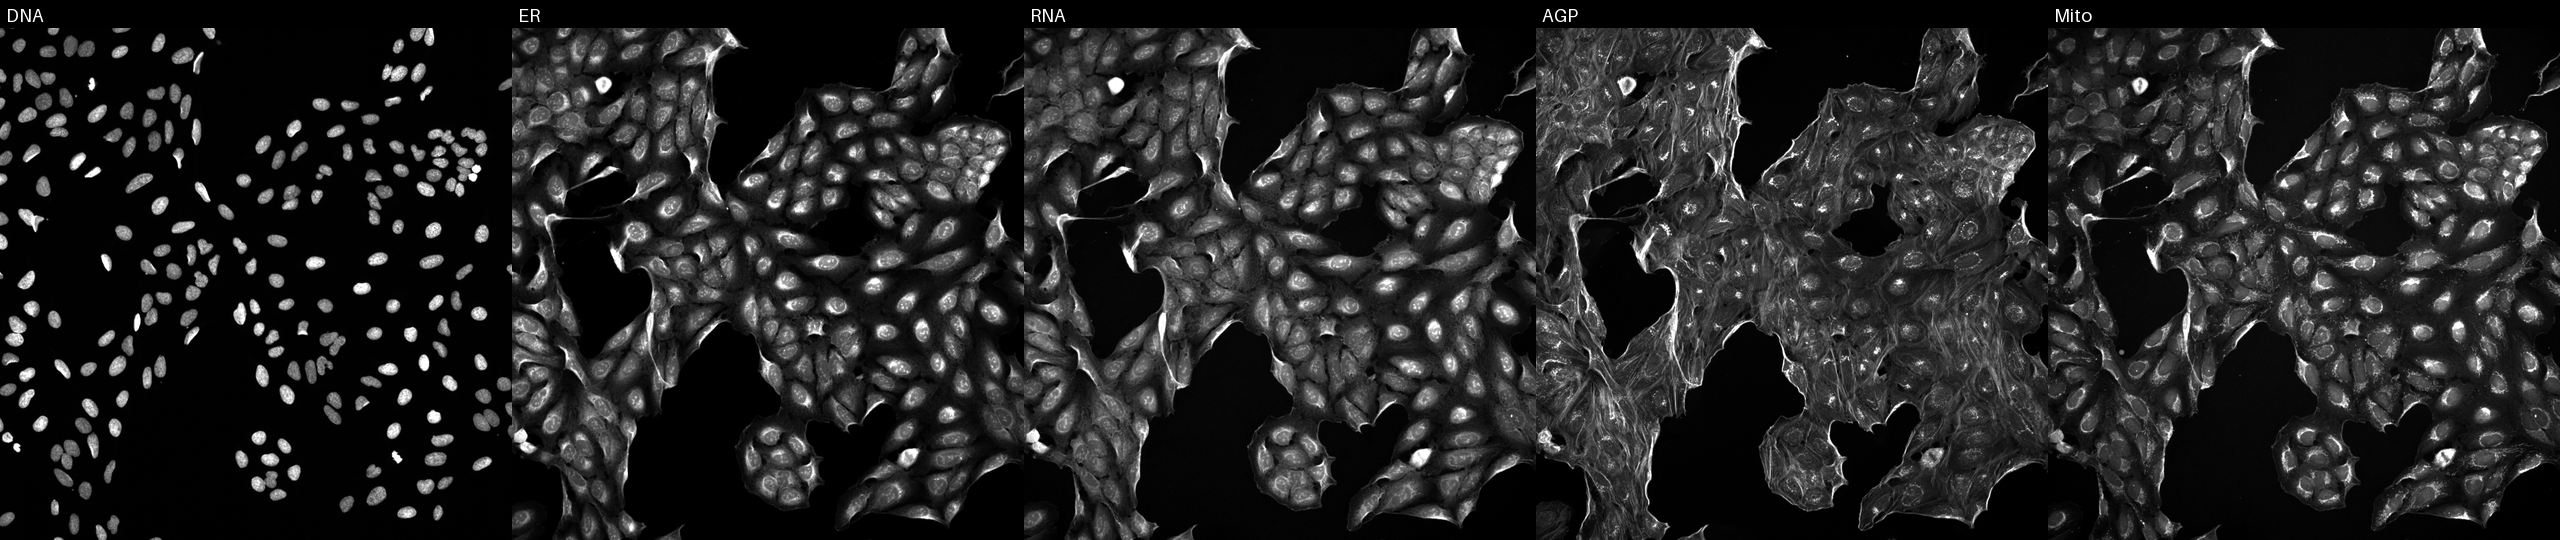
The five panels, left to right, show DNA, ER, RNA, AGP, and Mito. U2OS osteosarcoma cells exposed to a small-molecule compound (InChIKey NMKJFZCBCIUYHI-UHFFFAOYSA-N). Cell Painting assay, JUMP-CP dataset. Source 5, plate ACPJUM032, well L01.